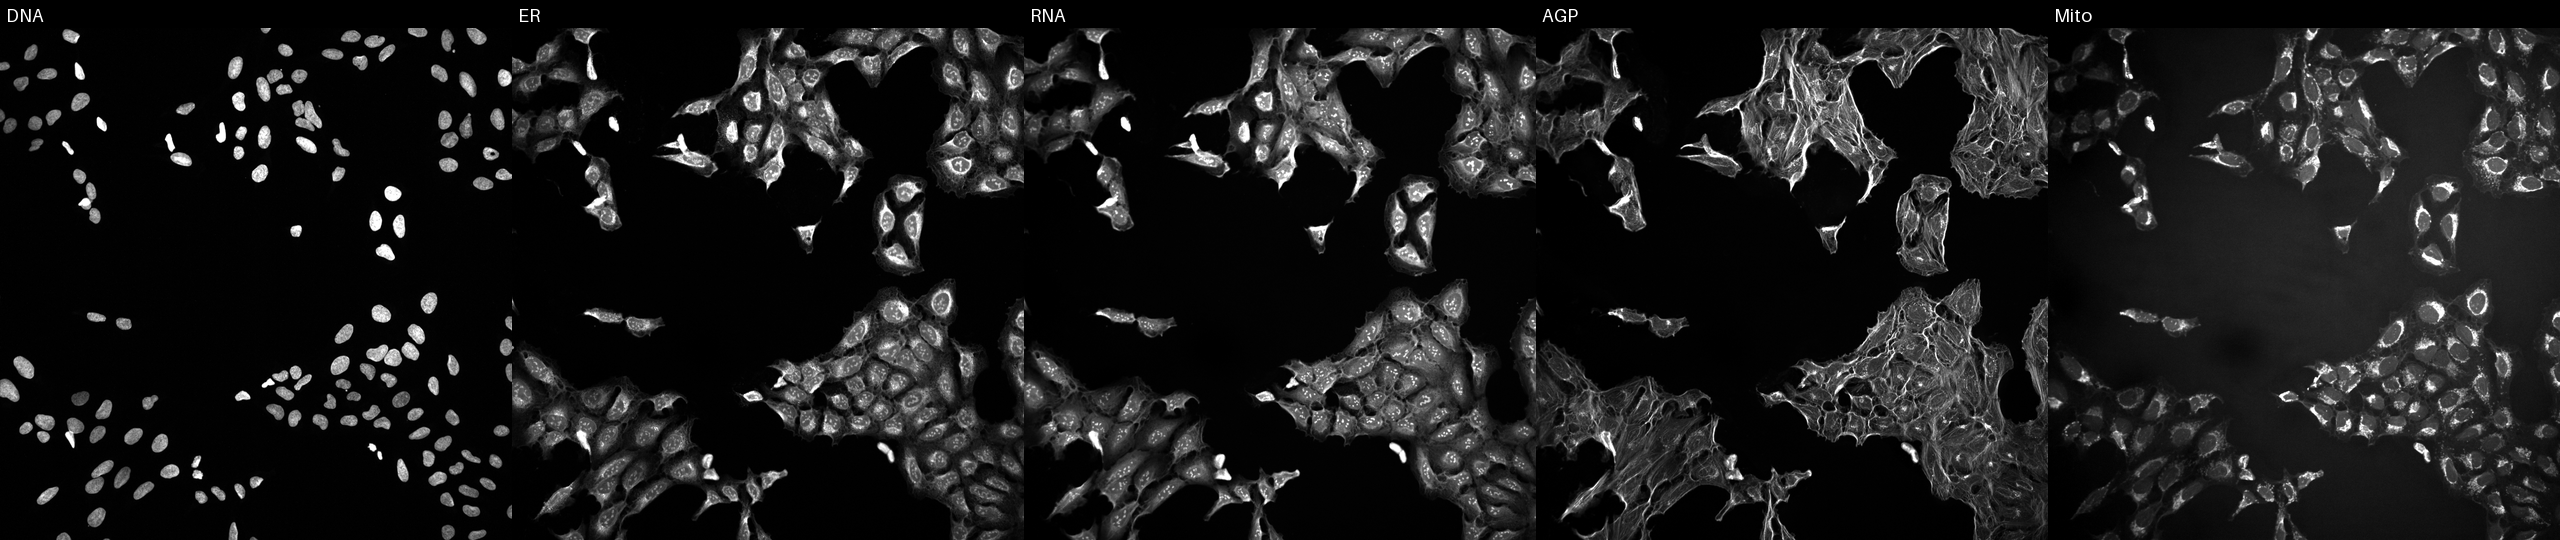
High-content fluorescence microscopy (Cell Painting). Cell line: U2OS. Perturbation: exposed to DMSO alone as a negative control (JUMP id JCP2022_033924). The five panels, left to right, show DNA, ER, RNA, AGP, and Mito.